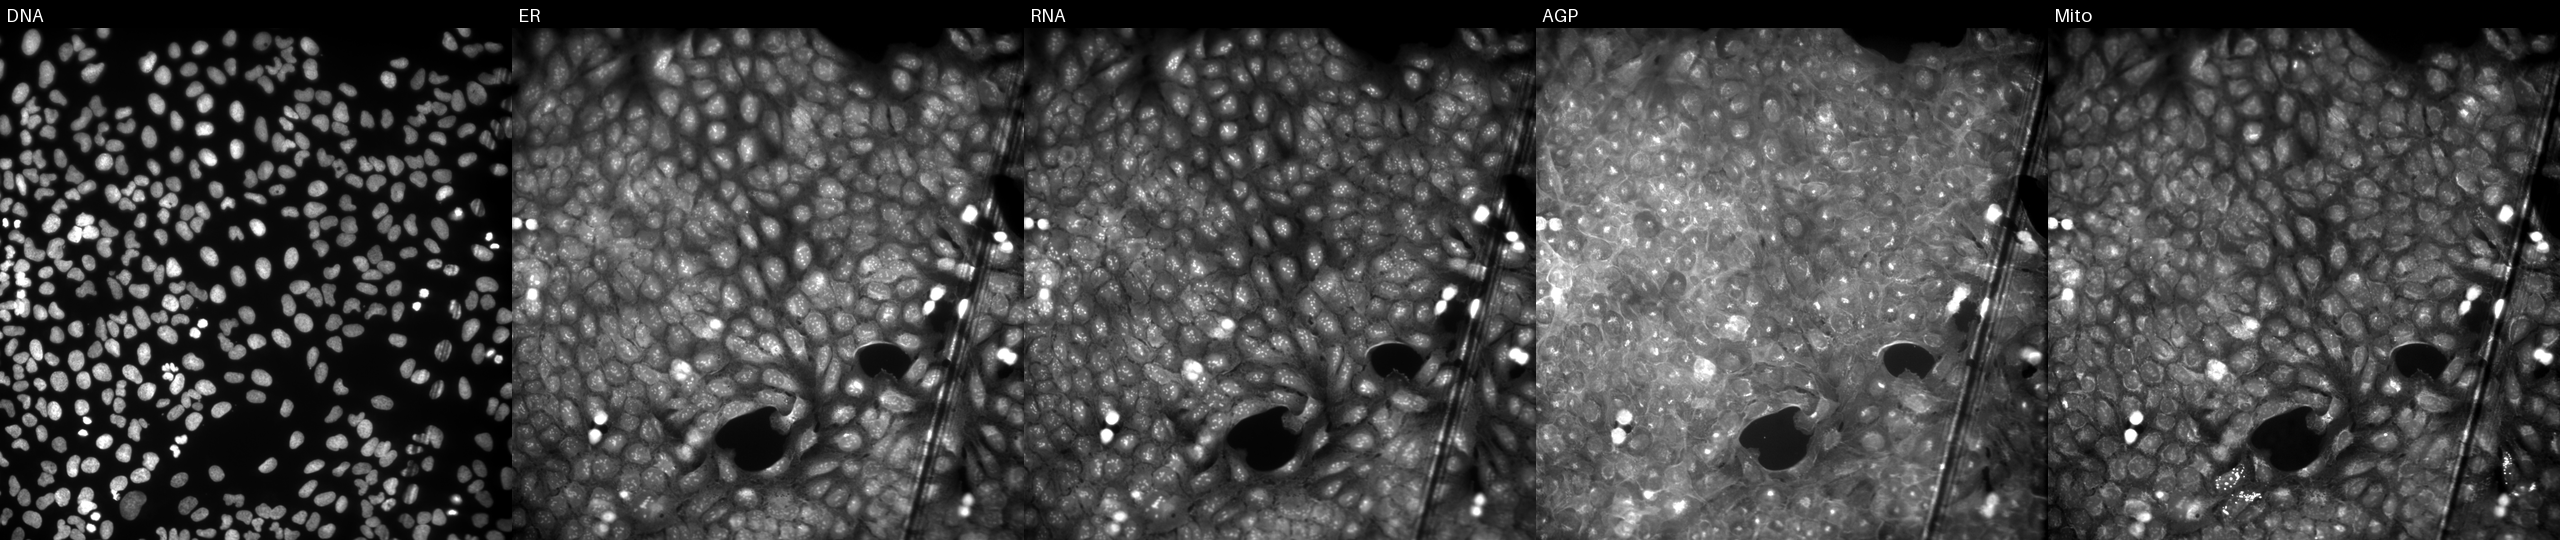
High-content fluorescence microscopy (Cell Painting). Cell line: U2OS. Perturbation: treated with a small-molecule compound (InChIKey SKRBSBYKNYQNDR-UHFFFAOYSA-N). The five panels, left to right, show DNA (nuclei); ER (endoplasmic reticulum); RNA (nucleoli and cytoplasmic RNA); AGP (actin cytoskeleton, Golgi, and plasma membrane); Mito (mitochondria).